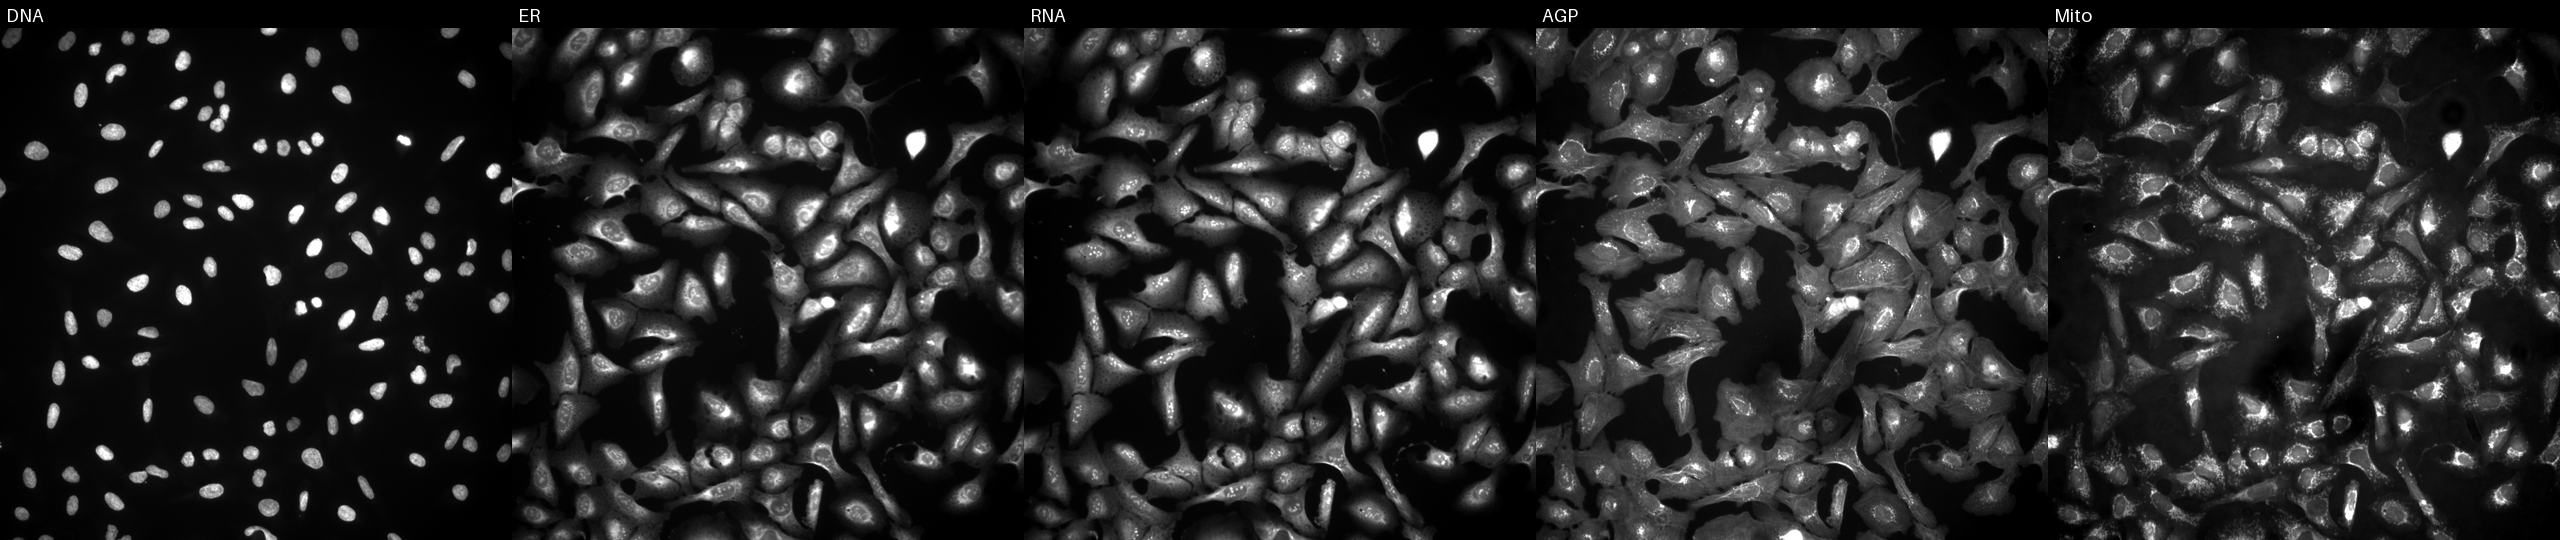
This image strip shows the five Cell Painting channels for a single field of U2OS cells overexpressing PSME2 via ORF transduction (JUMP id JCP2022_914546). The five panels, left to right, show Hoechst 33342, concanavalin A, SYTO 14, phalloidin and WGA, MitoTracker. Source 4, plate BR00124790, well B24.